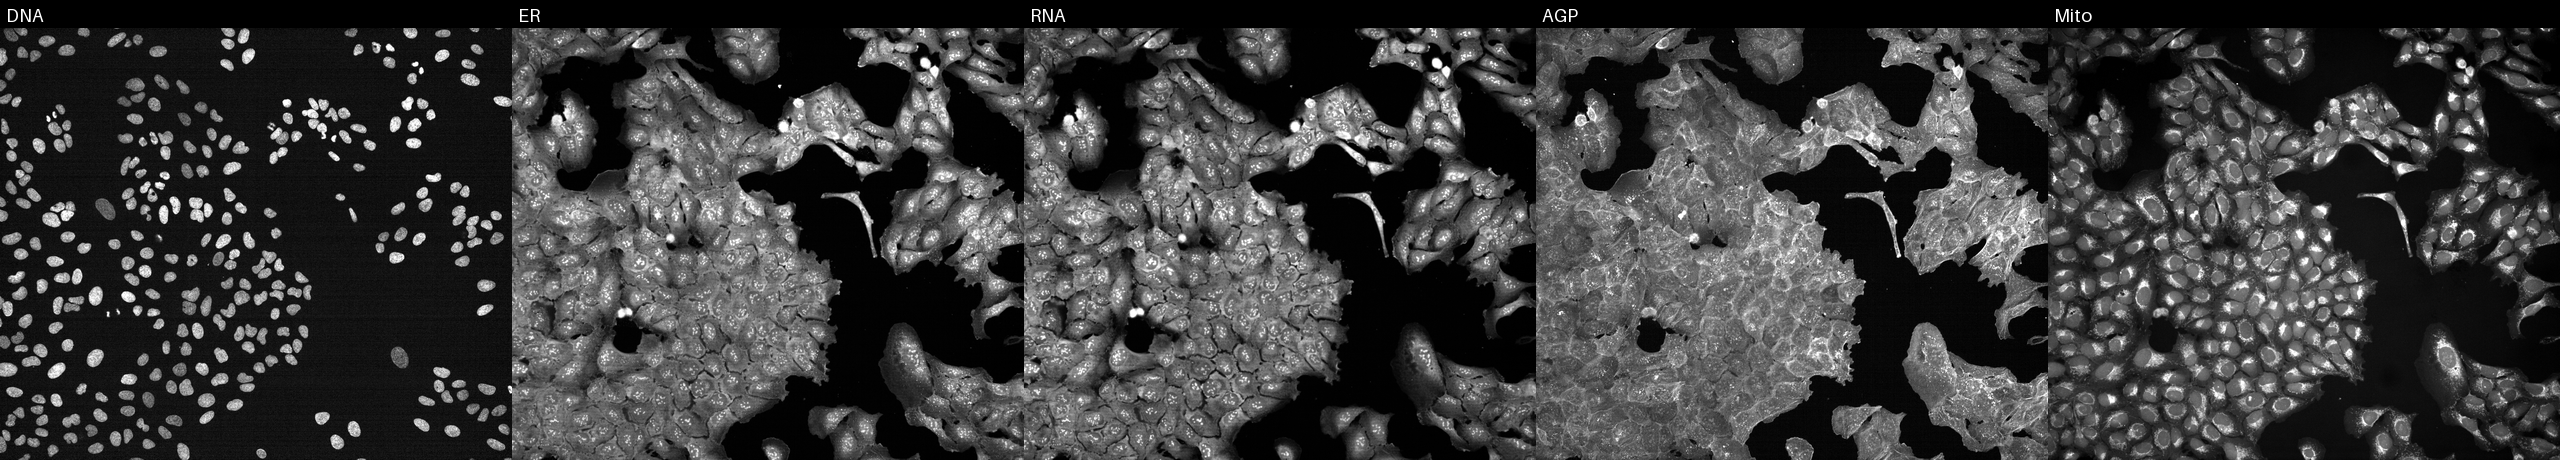
High-content fluorescence microscopy (Cell Painting). Cell line: U2OS. Perturbation: treated with a small-molecule compound (InChIKey BCZUAADEACICHN-UHFFFAOYSA-N) [SMILES: Cn1cc(-c2ccc3nnc(Sc4ccc5ncccc5c4)n3n2)cn1] (JUMP id JCP2022_005529). The five panels, left to right, show DNA, ER, RNA, AGP, and Mito.